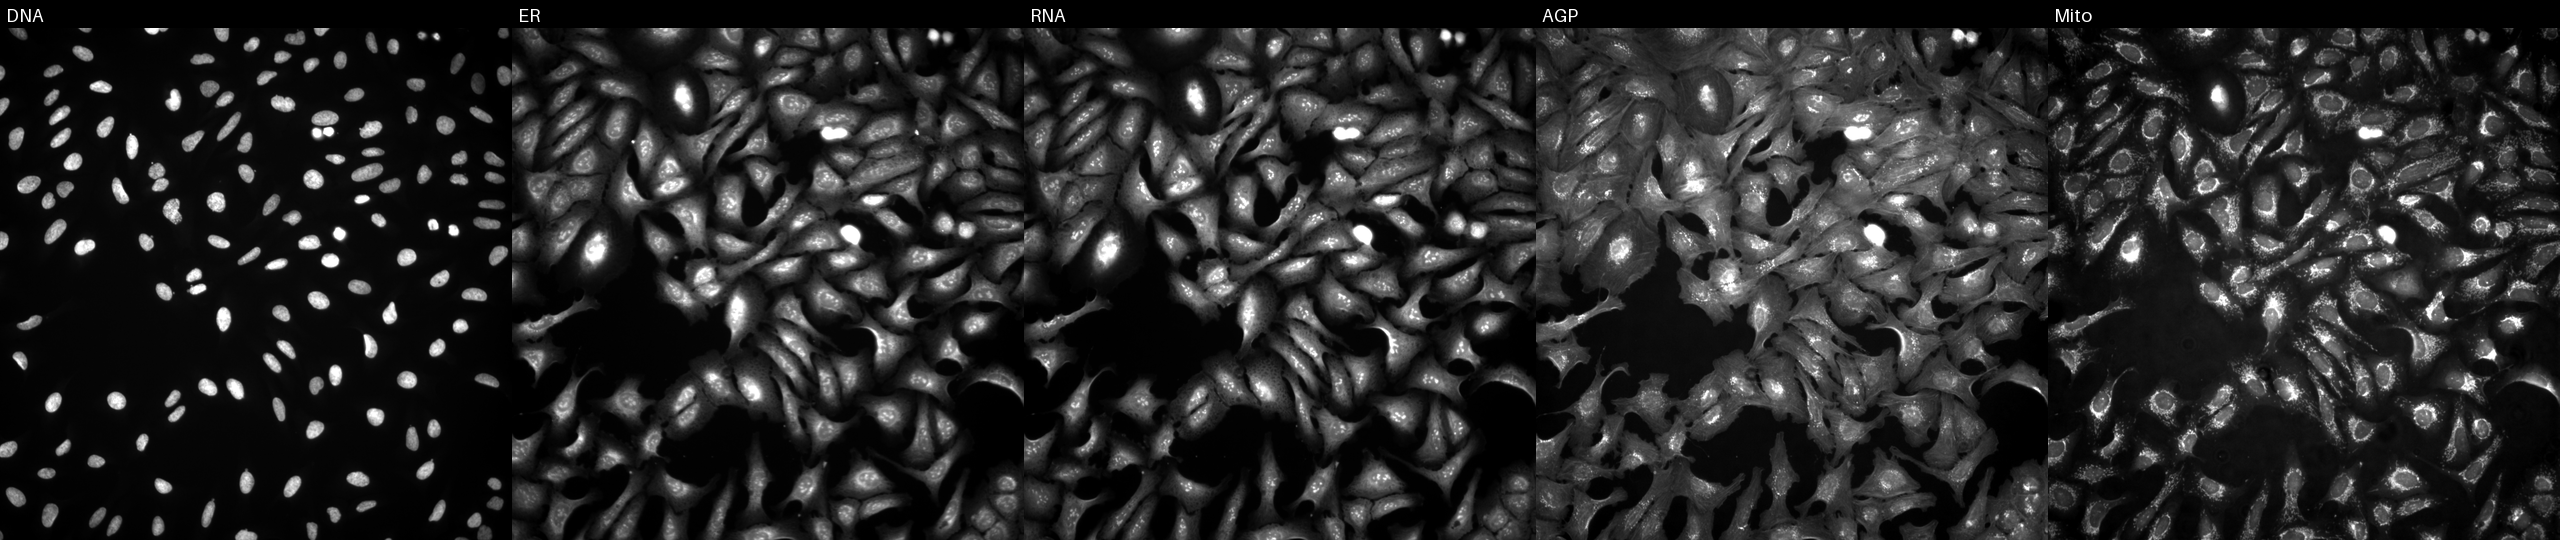
Five-channel Cell Painting image of U2OS cells with XLOC_011808 overexpressed (ORF) (JUMP id JCP2022_909618). From left to right: DNA (nuclei); ER (endoplasmic reticulum); RNA (nucleoli and cytoplasmic RNA); AGP (actin cytoskeleton, Golgi, and plasma membrane); Mito (mitochondria). Source 4, plate BR00124787, well A10.